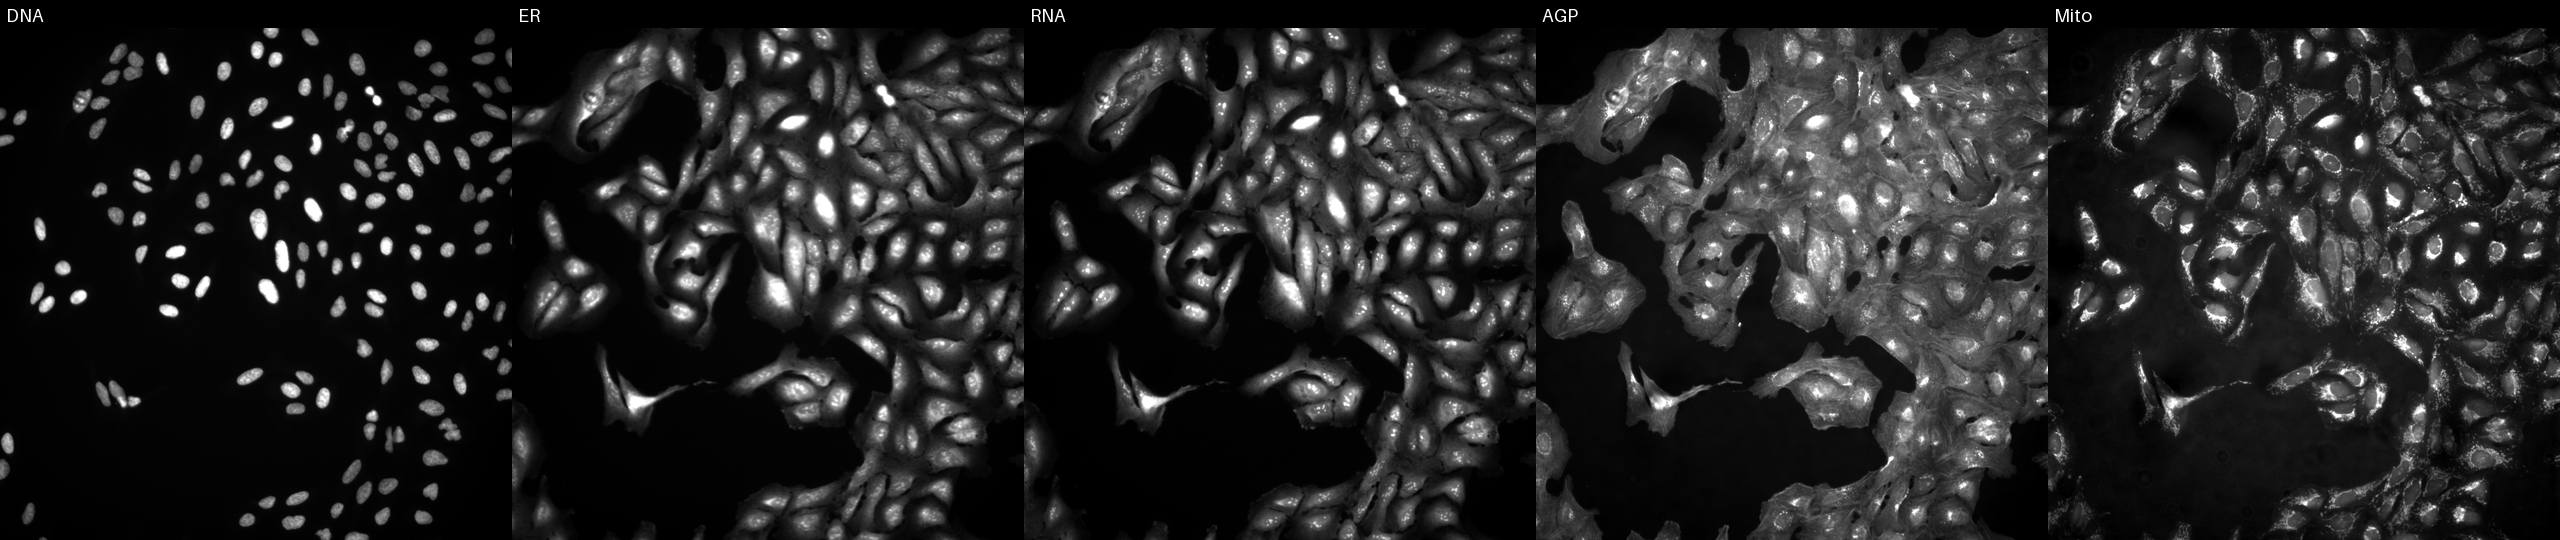
U2OS cells, Cell Painting assay, untreated (empty-well control) (JUMP id JCP2022_999999). Channels (left→right): DNA (nuclei); ER (endoplasmic reticulum); RNA (nucleoli and cytoplasmic RNA); AGP (actin cytoskeleton, Golgi, and plasma membrane); Mito (mitochondria). Each panel is percentile-stretched 16-bit fluorescence.